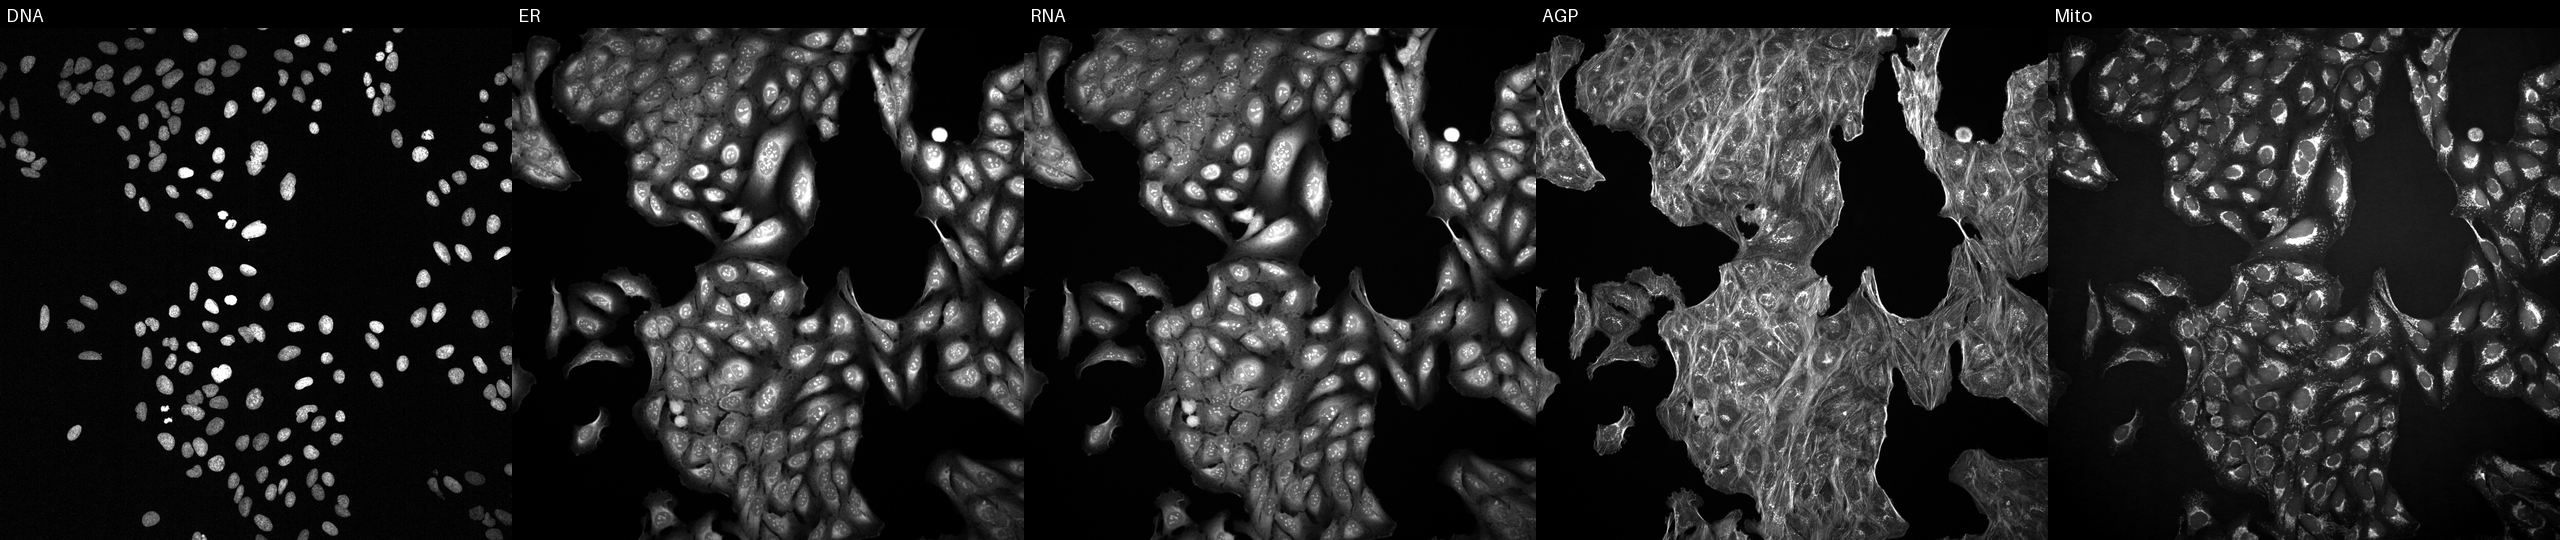
High-content fluorescence microscopy (Cell Painting). Cell line: U2OS. Perturbation: treated with DMSO vehicle only (negative control) (JUMP id JCP2022_033924). Panels show, left to right, DNA, ER, RNA, AGP, and Mito. Source 2, plate 1053600674, well H02.